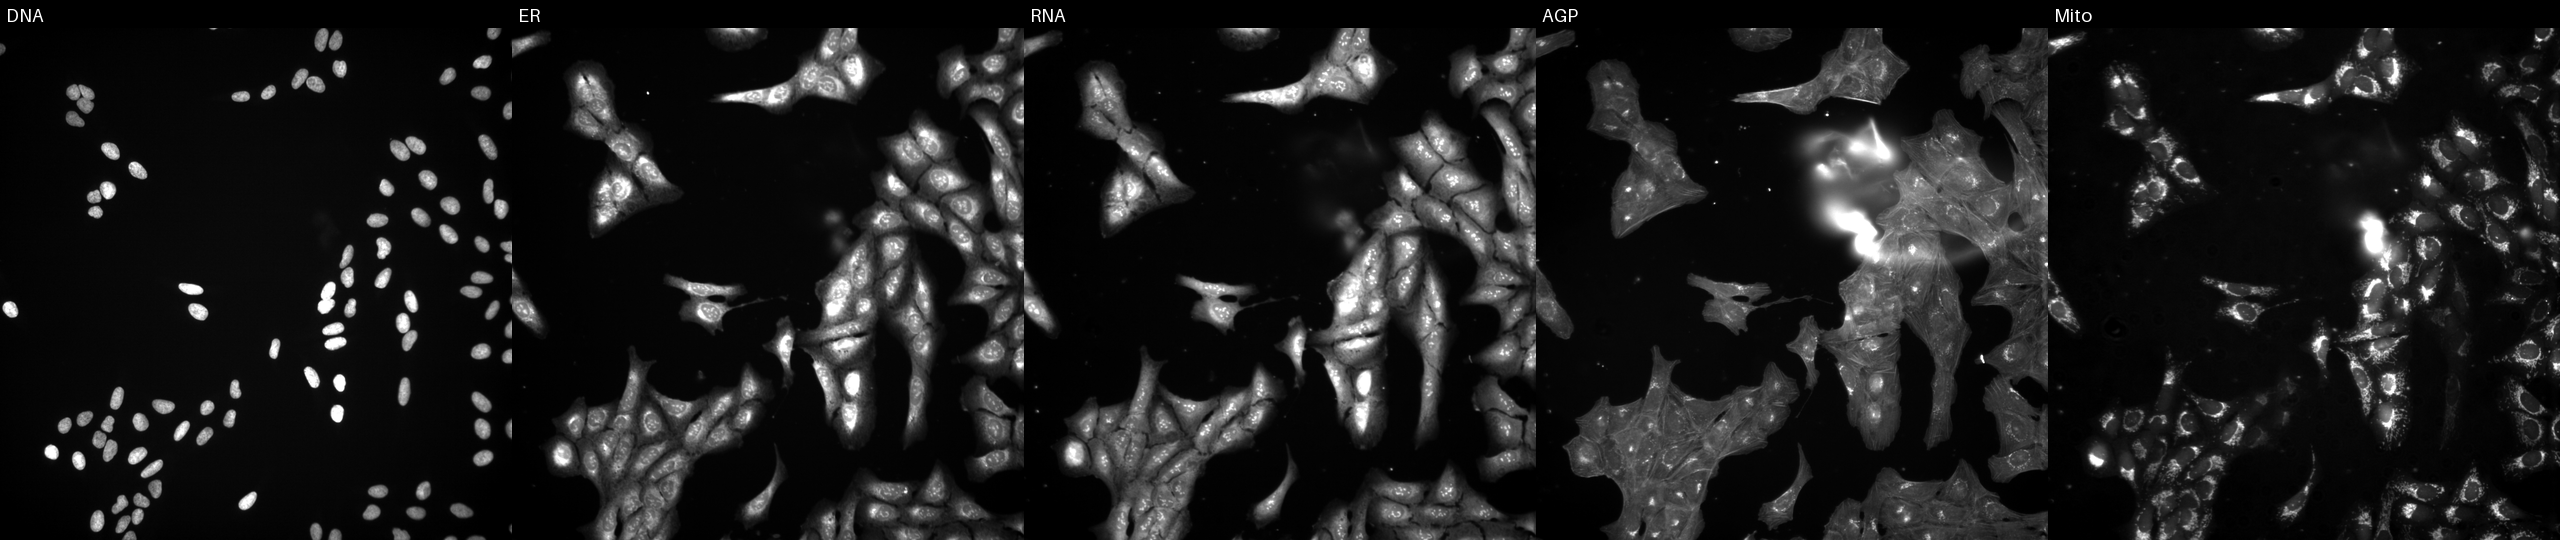
JUMP Cell Painting — COMPOUND plate. U2OS cells treated with DMSO vehicle only (negative control) (JUMP id JCP2022_033924). The five panels, left to right, show DNA, ER, RNA, AGP, and Mito.